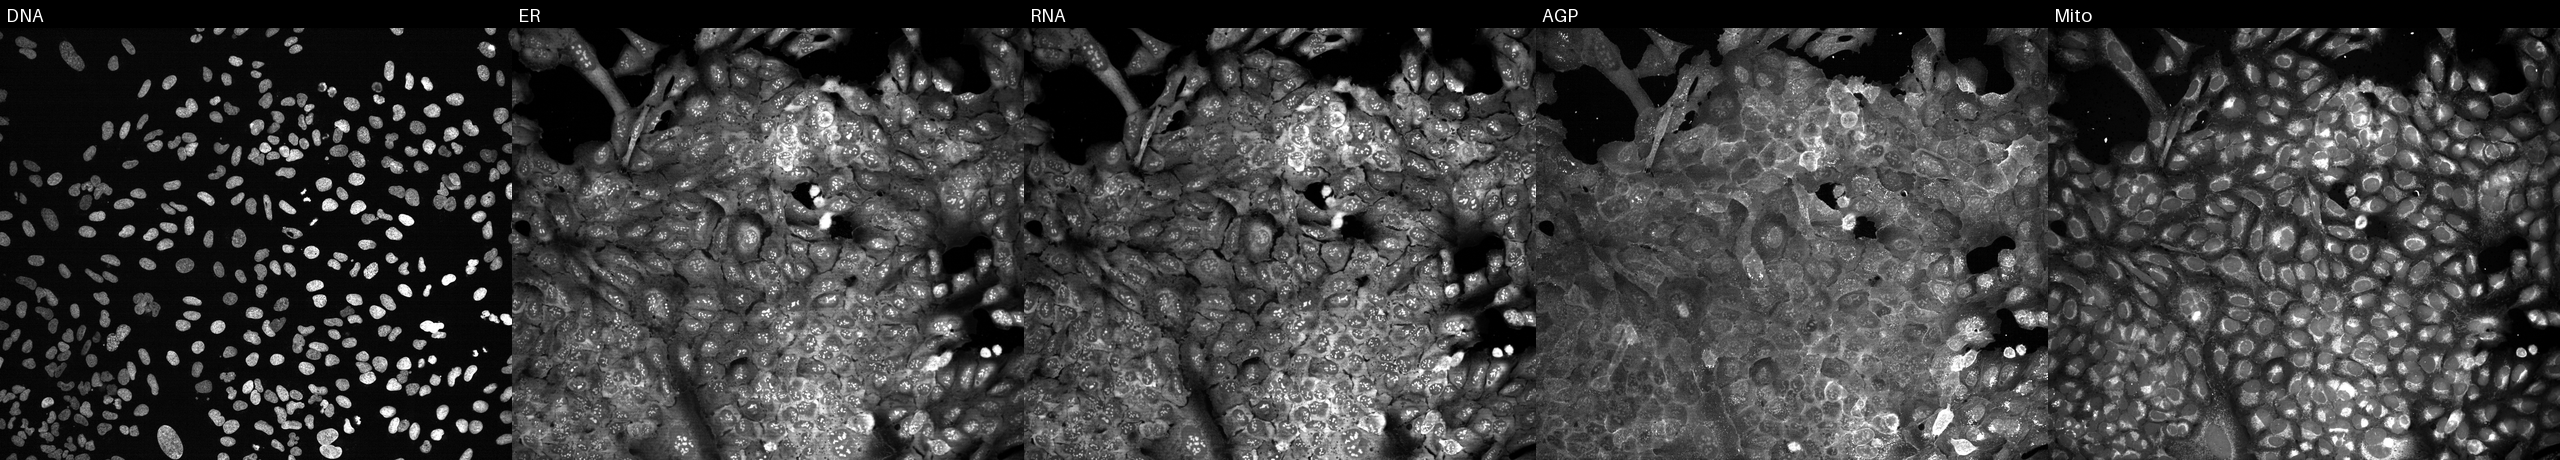
High-content fluorescence microscopy (Cell Painting). Cell line: U2OS. Perturbation: CRISPR-edited to disrupt ACSL4. Channels (left→right): Hoechst 33342, concanavalin A, SYTO 14, phalloidin and WGA, MitoTracker. Source 13, plate CP-CC9-R5-01, well D07.